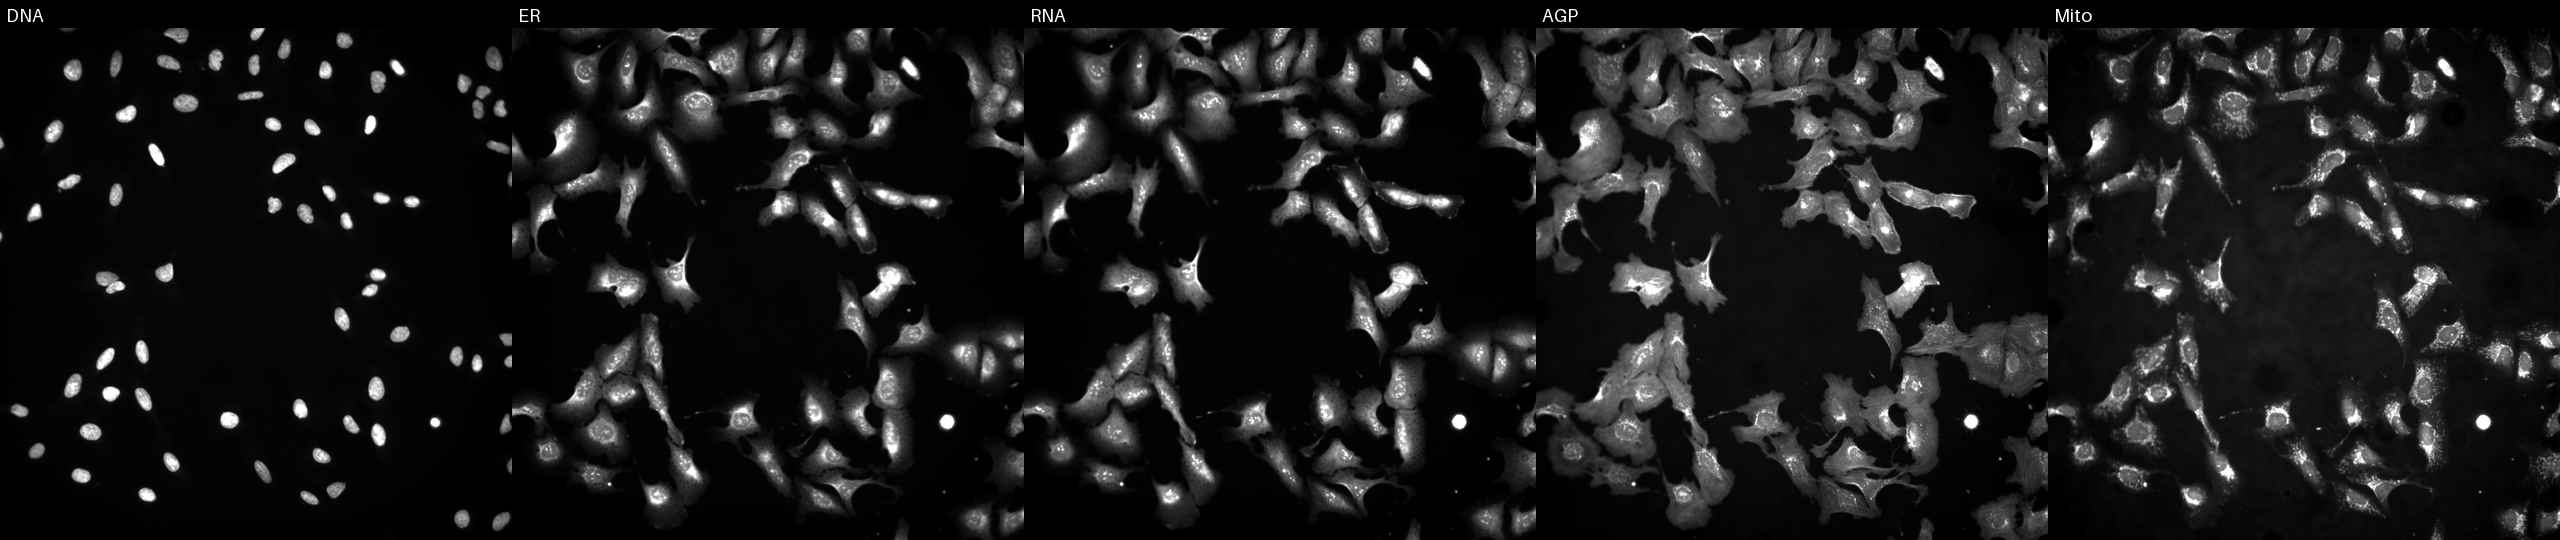
U2OS cells, Cell Painting assay, with CLK3 overexpressed (ORF) (JUMP id JCP2022_914337). The five panels, left to right, show DNA (nuclei); ER (endoplasmic reticulum); RNA (nucleoli and cytoplasmic RNA); AGP (actin cytoskeleton, Golgi, and plasma membrane); Mito (mitochondria). Each panel is percentile-stretched 16-bit fluorescence. Source 4, plate BR00123945, well G23.